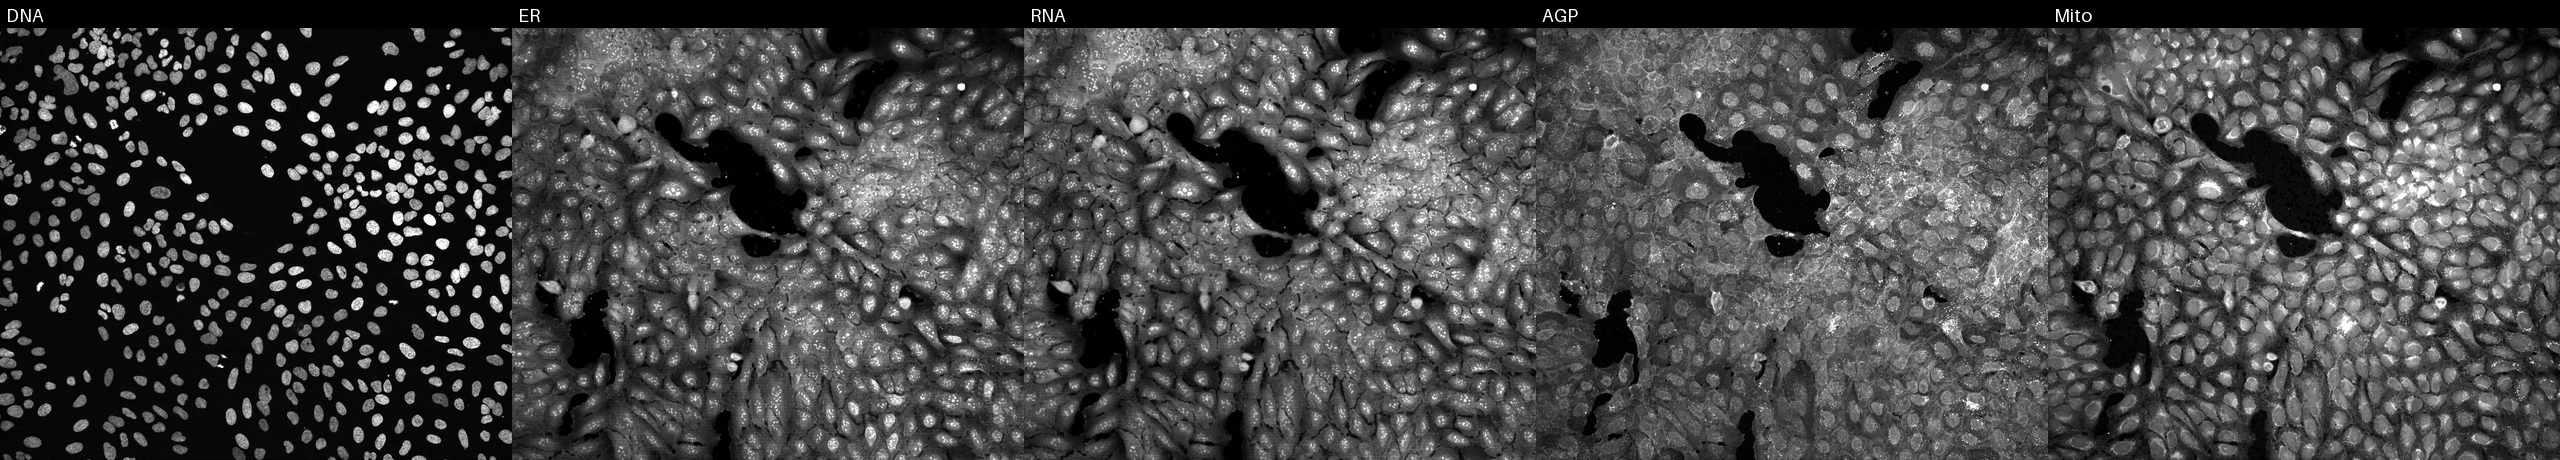
High-content fluorescence microscopy (Cell Painting). Cell line: U2OS. Perturbation: treated with DMSO vehicle only (negative control) (JUMP id JCP2022_033924). The five panels, left to right, show DNA (nuclei); ER (endoplasmic reticulum); RNA (nucleoli and cytoplasmic RNA); AGP (actin cytoskeleton, Golgi, and plasma membrane); Mito (mitochondria).